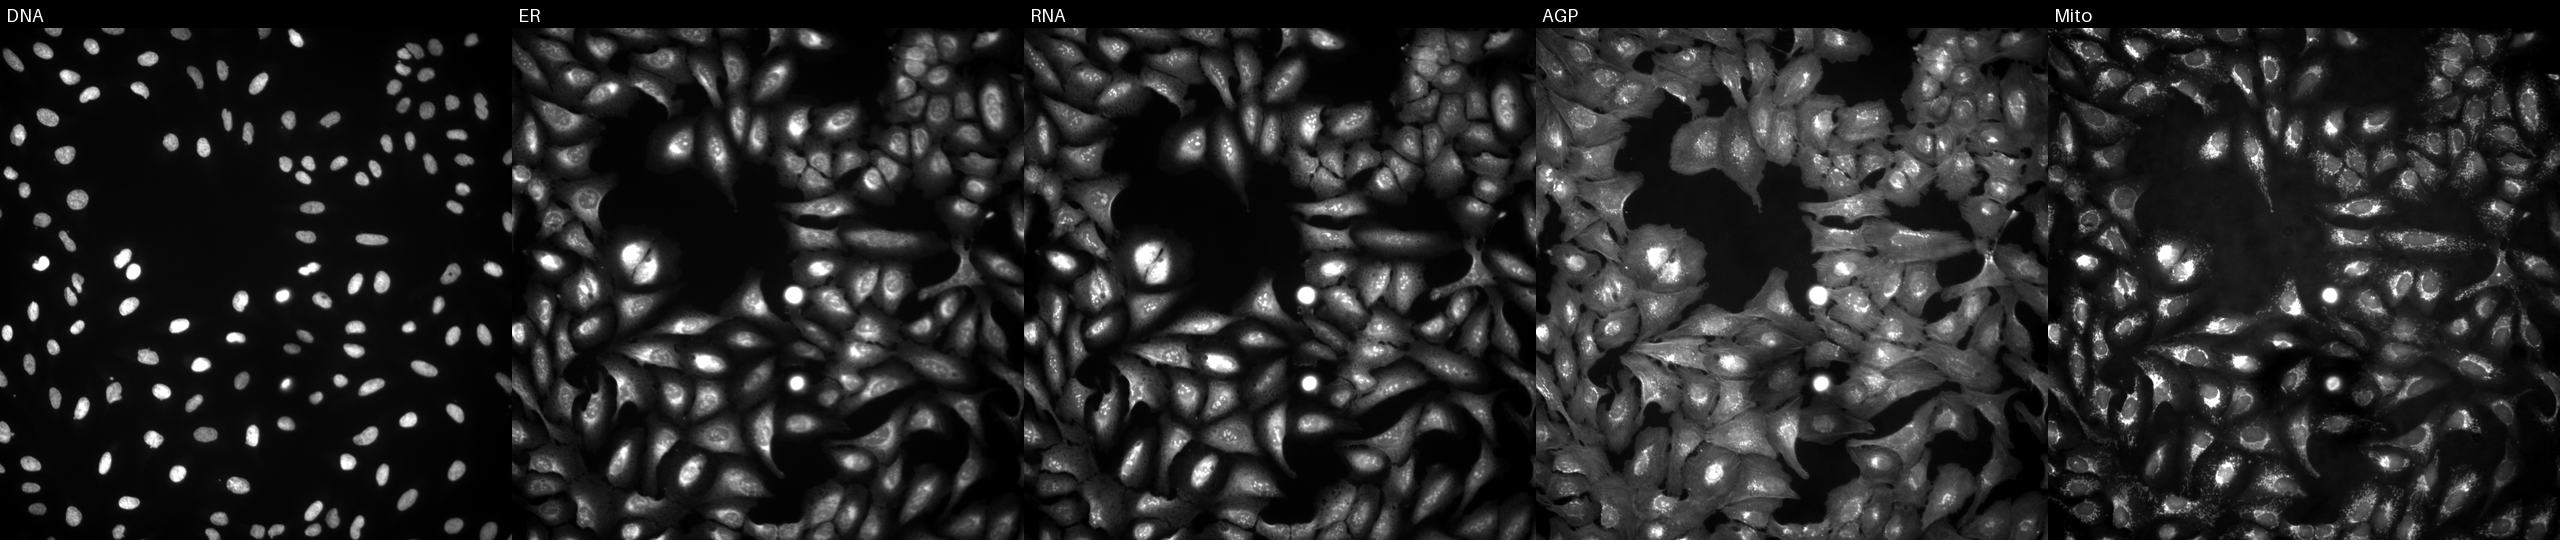
U2OS cells, Cell Painting assay, overexpressing STRIP1 via ORF transduction. From left to right: DNA, ER, RNA, AGP, and Mito. Each panel is percentile-stretched 16-bit fluorescence.